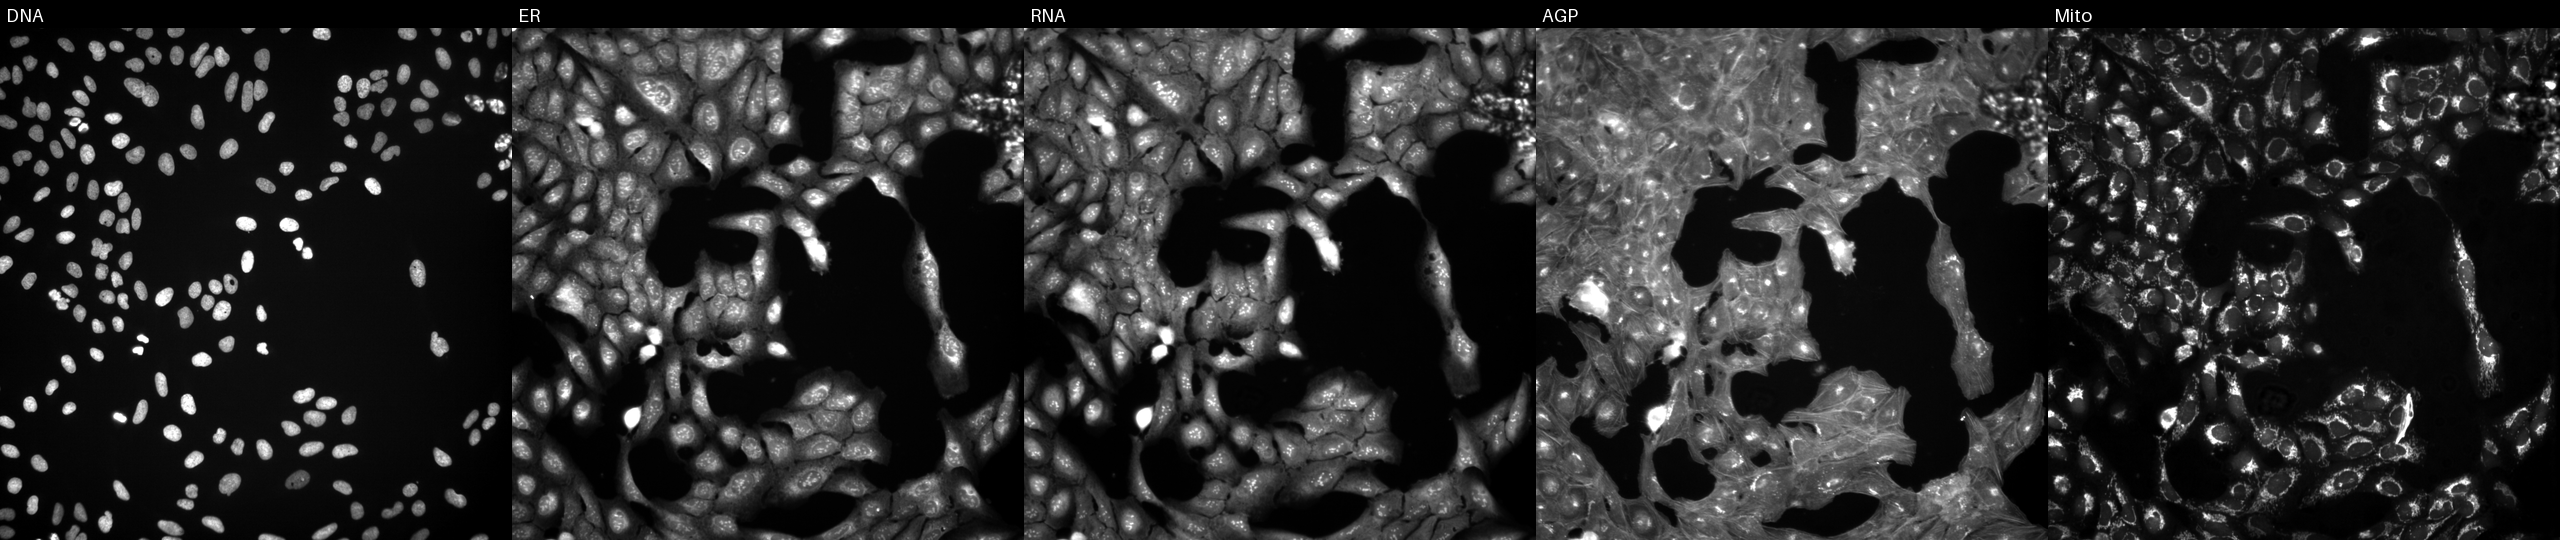
This image strip shows the five Cell Painting channels for a single field of U2OS cells exposed to a small-molecule compound (InChIKey LGEQQWMQCRIYKG-UHFFFAOYSA-N) [SMILES: CCCCCC=CCC=CCC=CCC=CCCCC(=O)NCCO]. From left to right: DNA (nuclei); ER (endoplasmic reticulum); RNA (nucleoli and cytoplasmic RNA); AGP (actin cytoskeleton, Golgi, and plasma membrane); Mito (mitochondria). Source 3, plate JCPQC051, well I12.